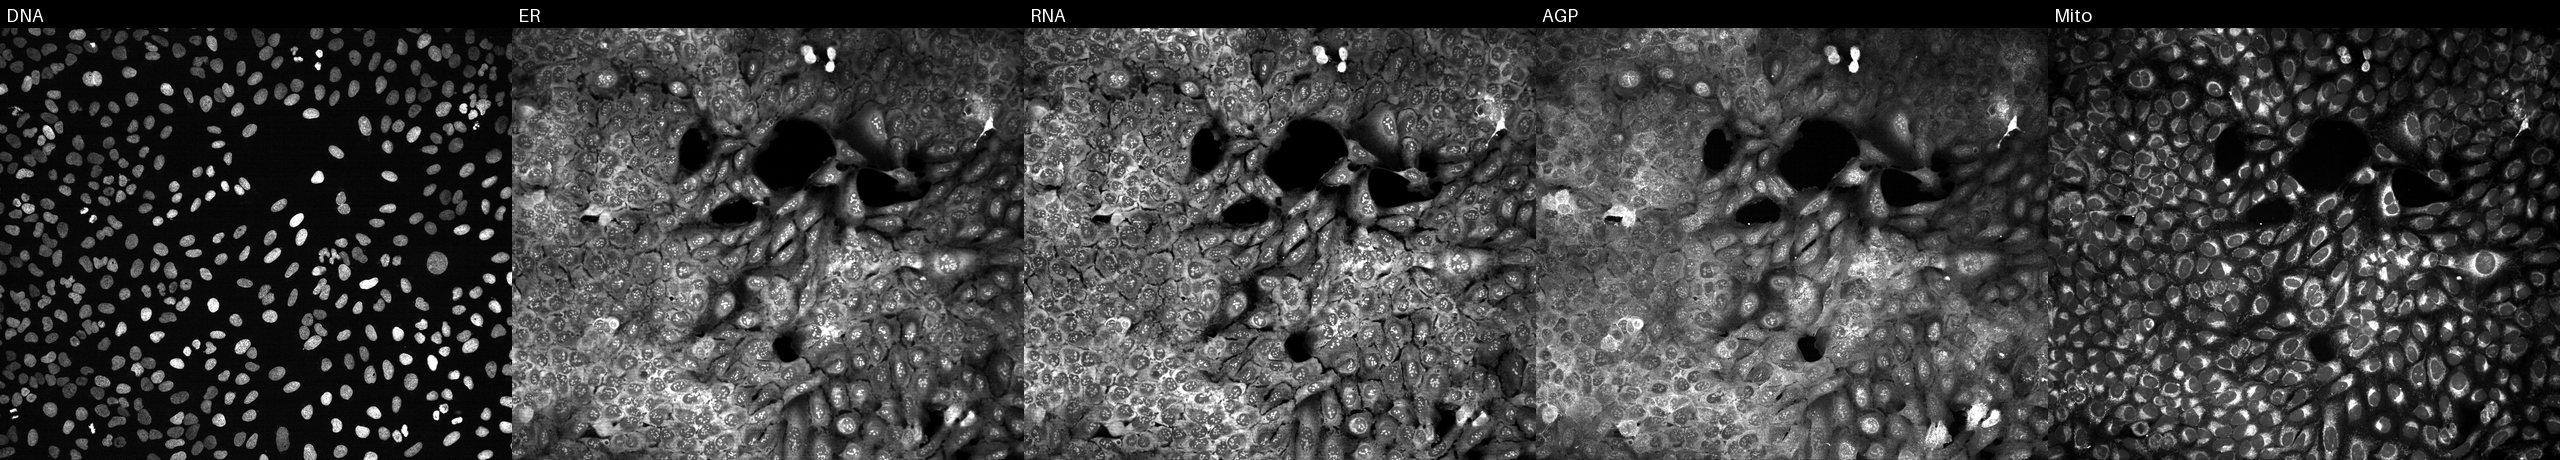
The five panels, left to right, show DNA, ER, RNA, AGP, and Mito. U2OS osteosarcoma cells CRISPR-edited to disrupt AKR1C2. Cell Painting assay, JUMP-CP dataset. Source 13, plate CP-CC9-R4-03, well M03.